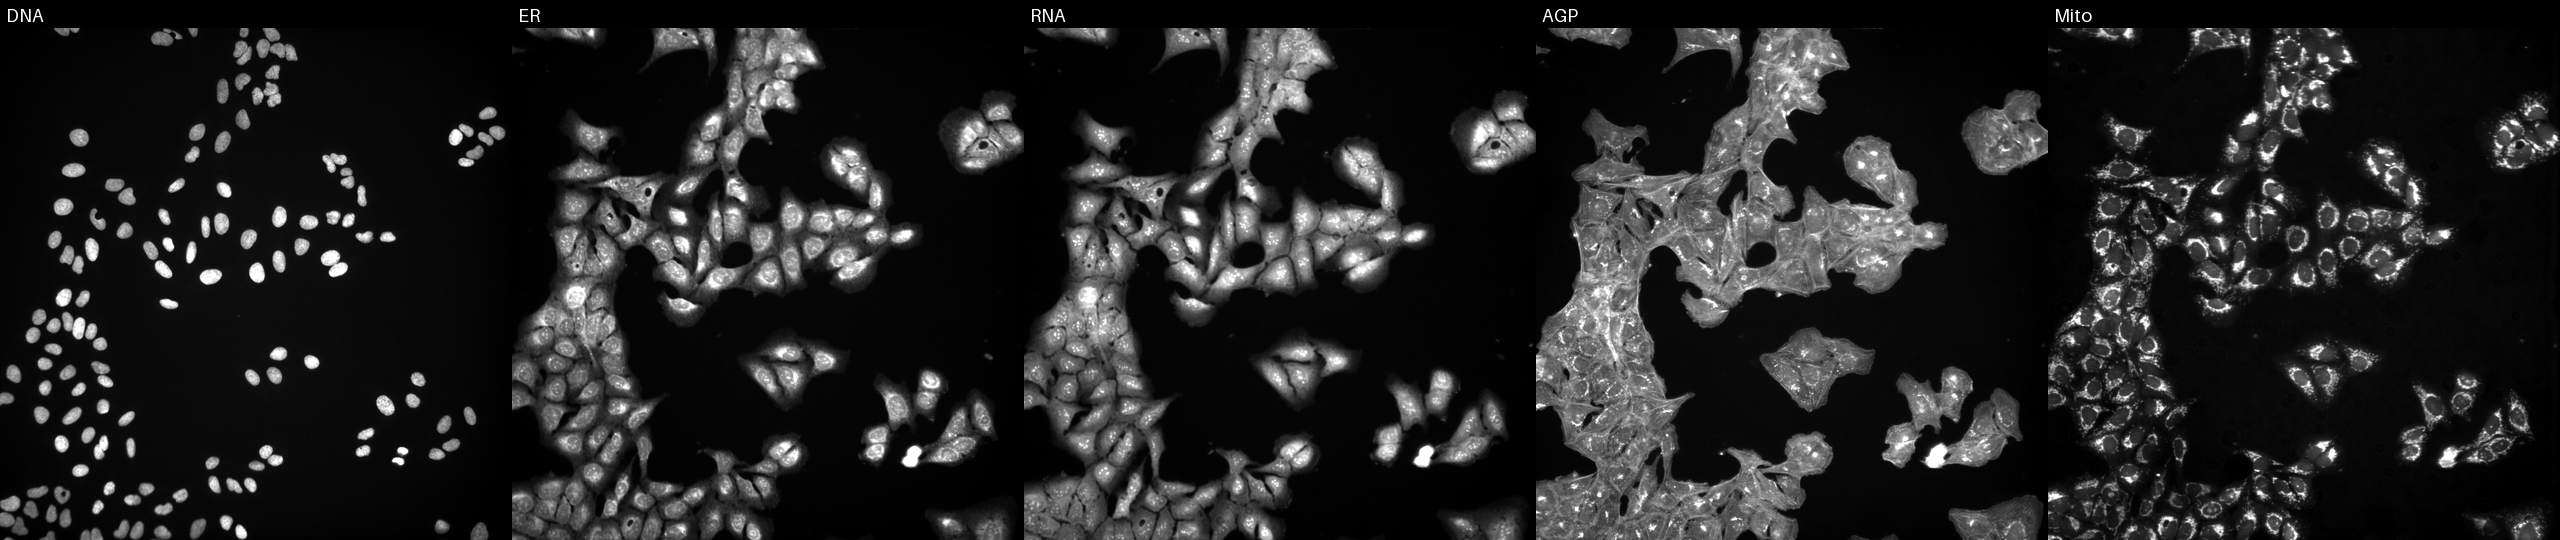
High-content fluorescence microscopy (Cell Painting). Cell line: U2OS. Perturbation: exposed to a small-molecule compound (InChIKey AFJRDFWMXUECEW-UHFFFAOYSA-N) (JUMP id JCP2022_001036). The five panels, left to right, show Hoechst 33342, concanavalin A, SYTO 14, phalloidin and WGA, MitoTracker.